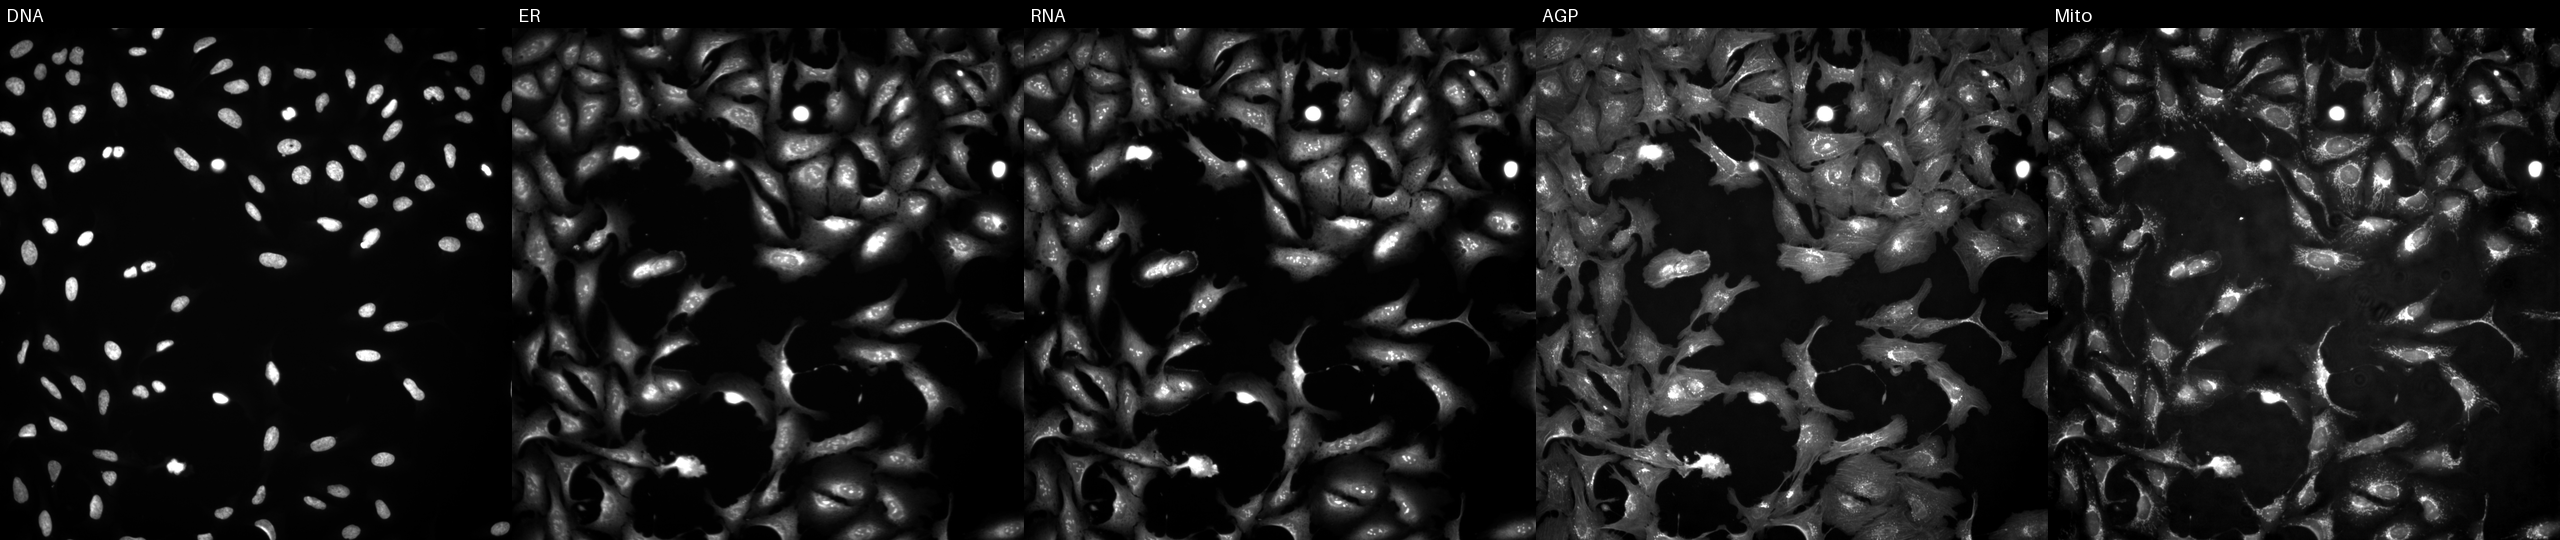
High-content fluorescence microscopy (Cell Painting). Cell line: U2OS. Perturbation: overexpressing ERBB3 via ORF transduction. Panels show, left to right, DNA, ER, RNA, AGP, and Mito. Source 4, plate BR00123945, well L07.